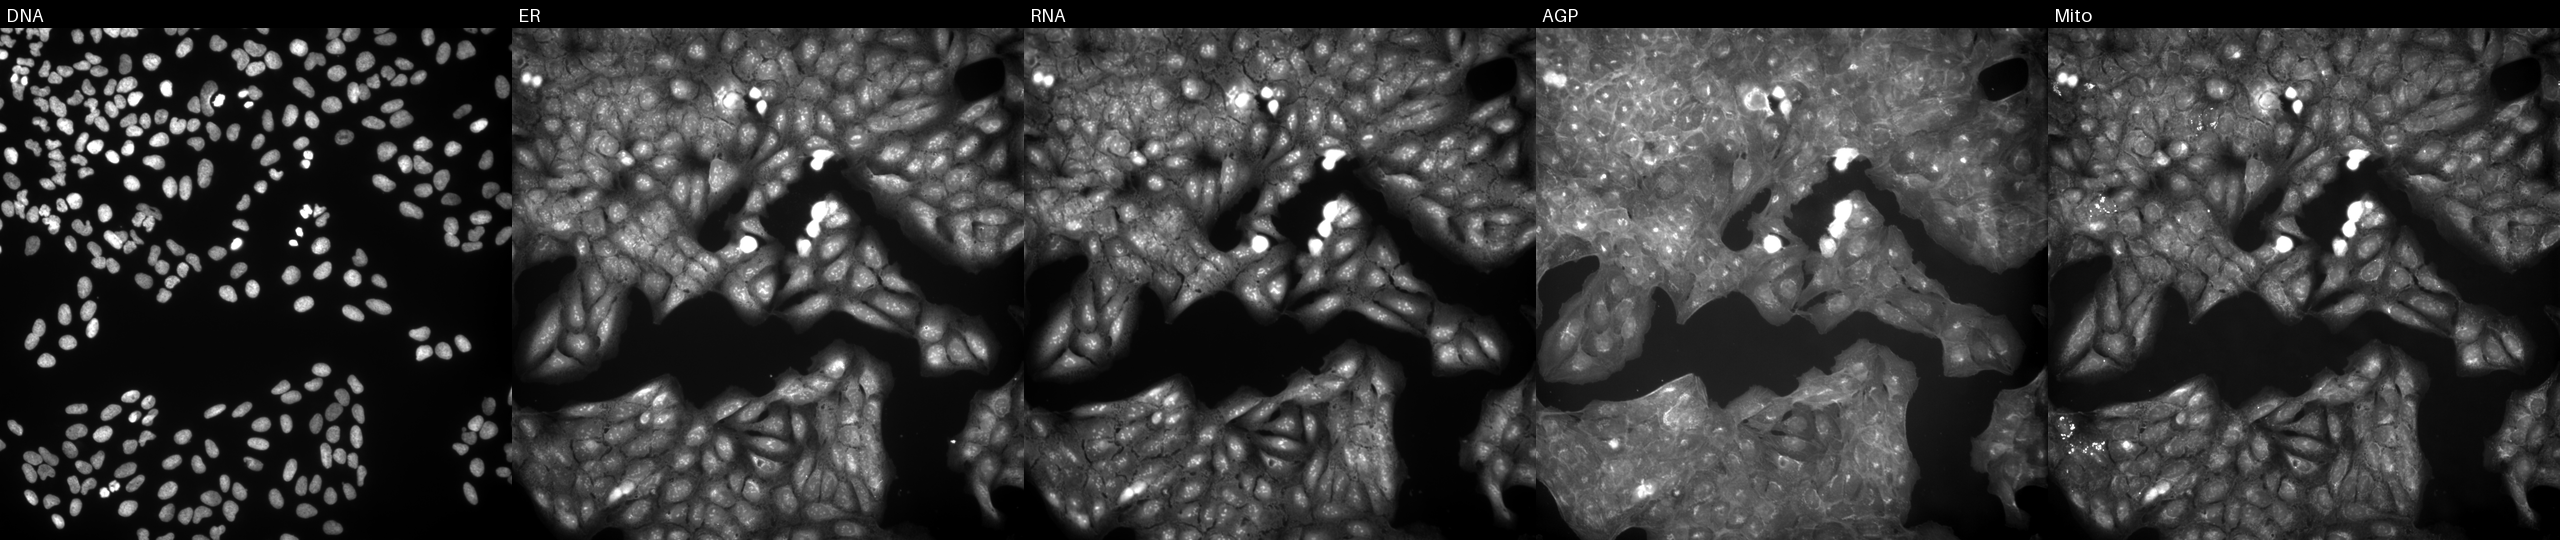
U2OS cells, Cell Painting assay, treated with a small-molecule compound (InChIKey FQLWPRIXQKTKDA-UHFFFAOYSA-N) [SMILES: CC1(C)Cc2ccccc2-c2nc3ccccc3c(=O)n21]. From left to right: DNA, ER, RNA, AGP, and Mito. Each panel is percentile-stretched 16-bit fluorescence. Source 9, plate GR00003382, well J32.